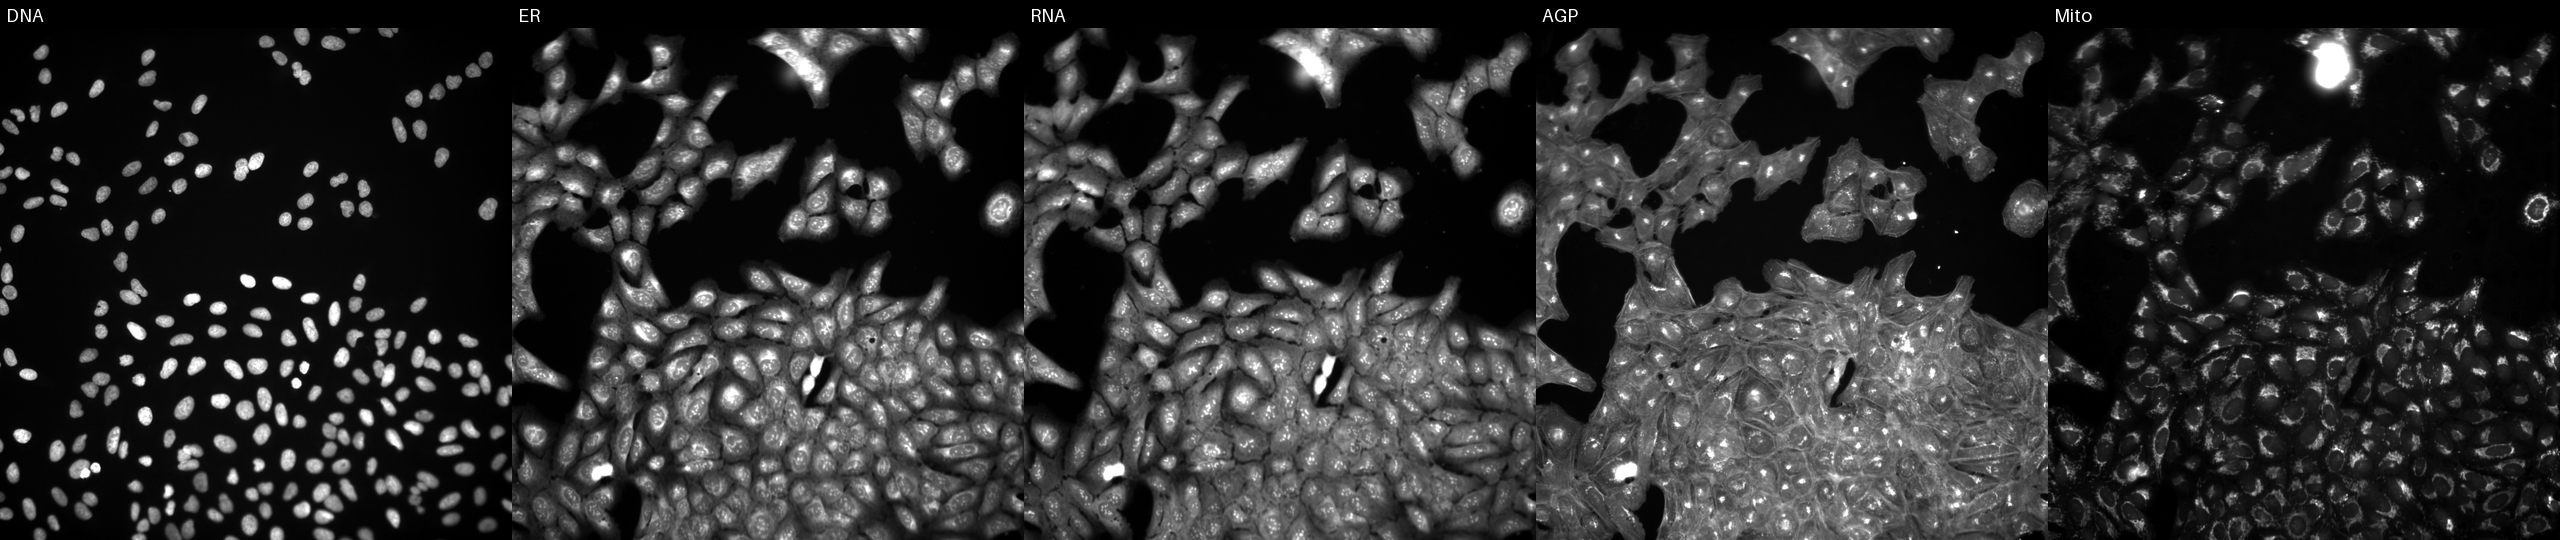
Five-channel Cell Painting image of U2OS cells treated with DMSO vehicle only (negative control) (JUMP id JCP2022_033924). From left to right: DNA, ER, RNA, AGP, and Mito. Source 3, plate BR5867a3, well P02.